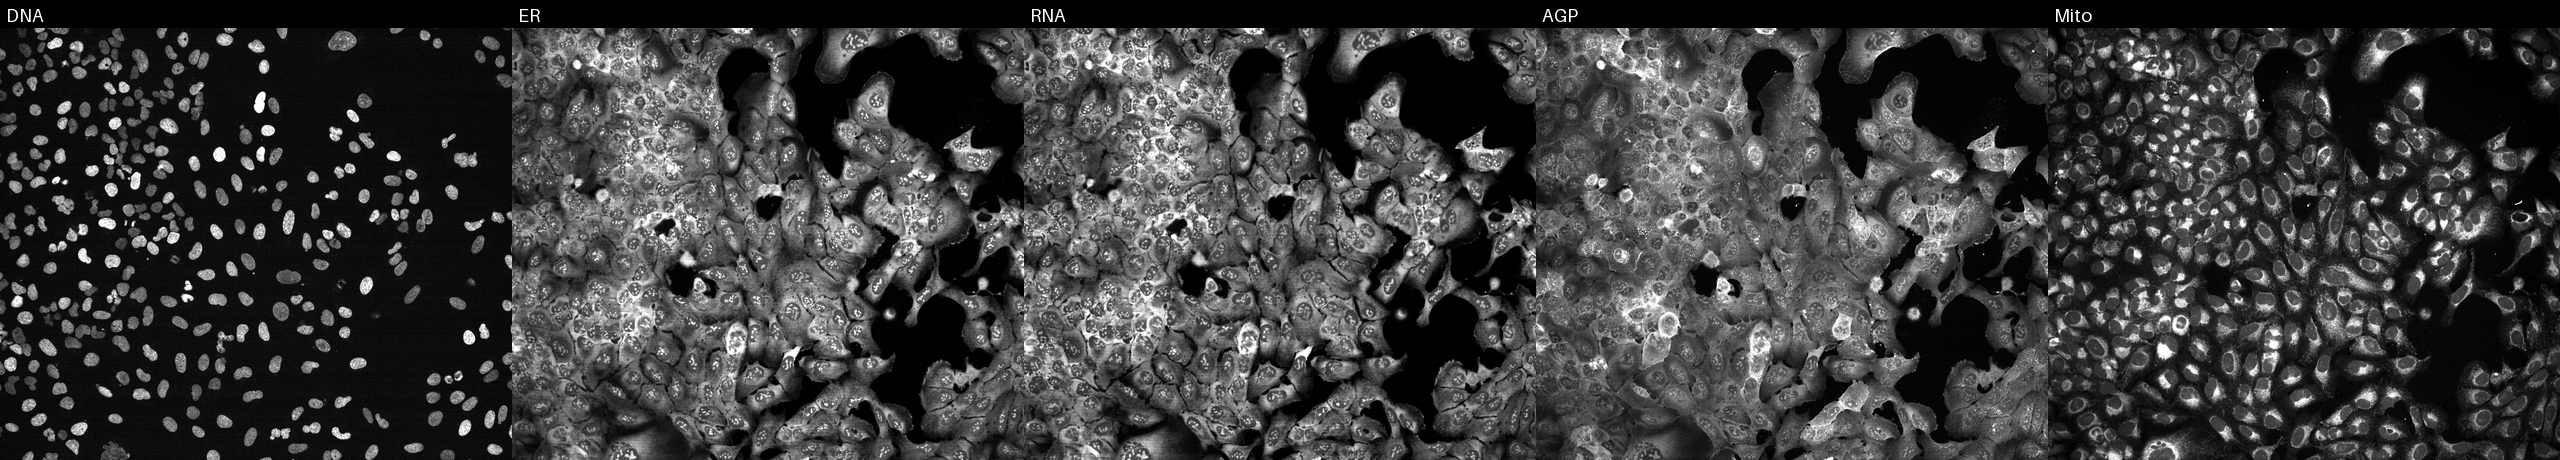
JUMP Cell Painting — CRISPR plate. U2OS cells CRISPR-edited to disrupt BCAT2. Panels show, left to right, DNA, ER, RNA, AGP, and Mito.